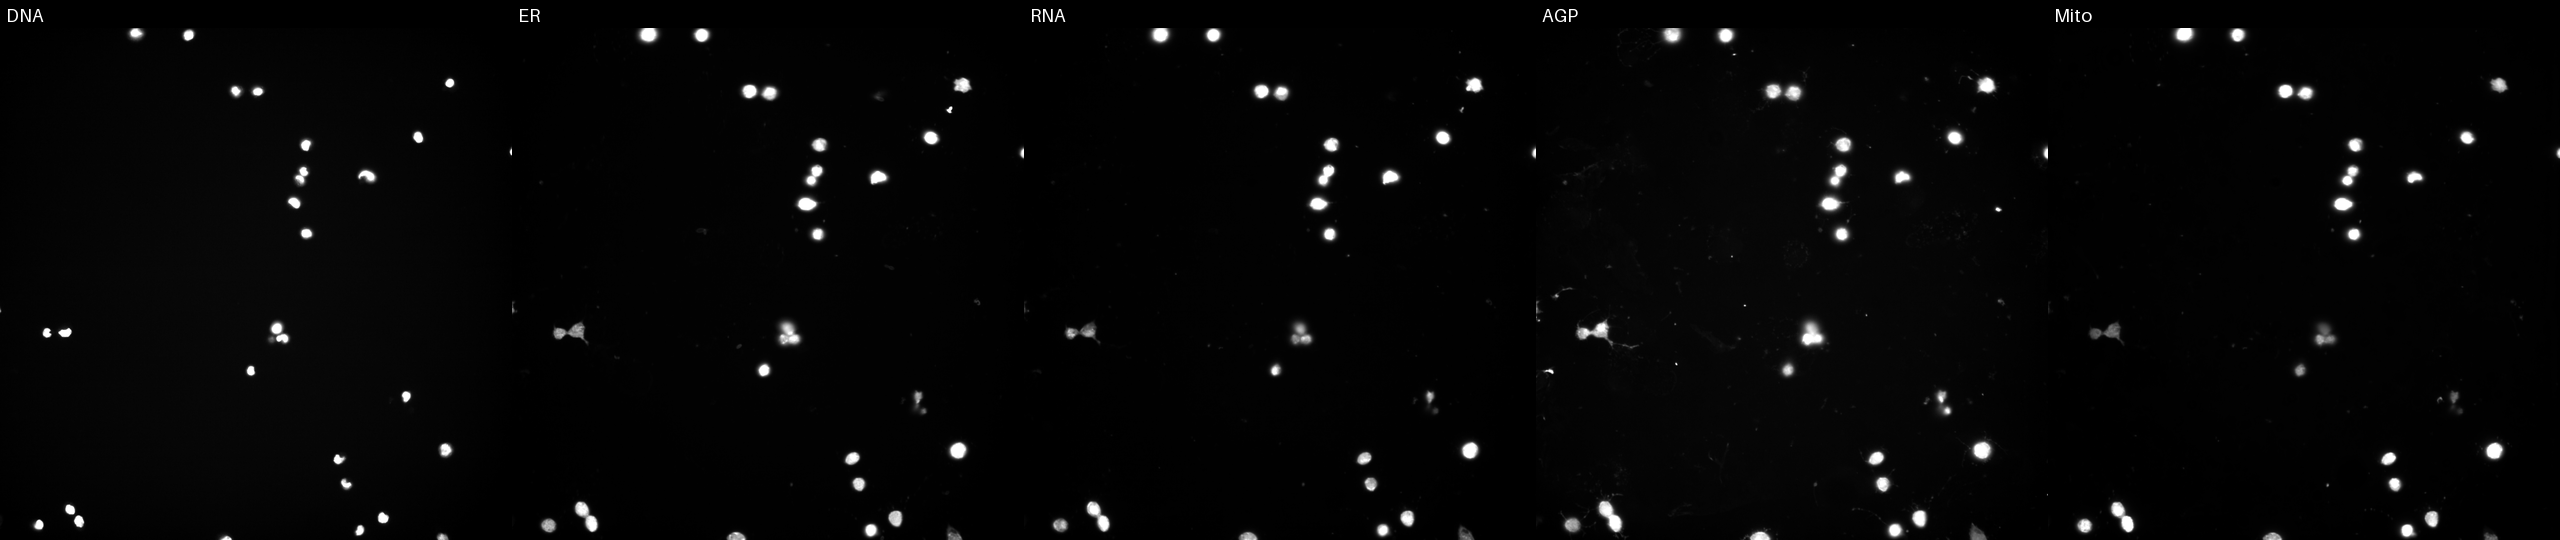
Five-channel Cell Painting image of U2OS cells exposed to a small-molecule compound (InChIKey PKCYYPHSCUSQDK-UHFFFAOYSA-N) (JUMP id JCP2022_069131). Panels show, left to right, DNA, ER, RNA, AGP, and Mito. Source 3, plate JCPQC052, well G18.